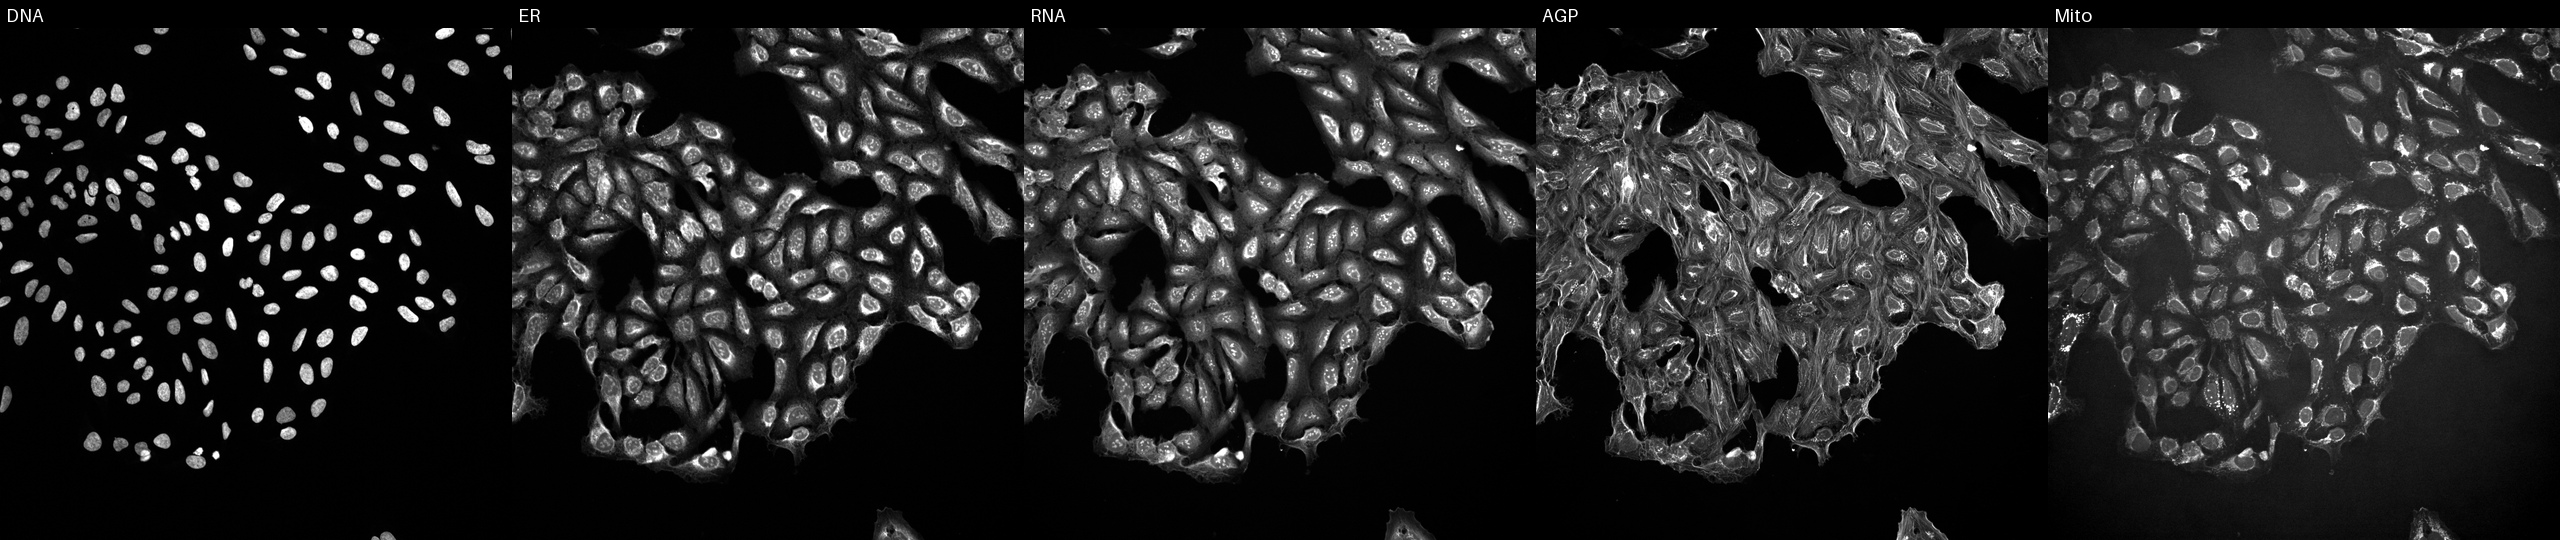
High-content fluorescence microscopy (Cell Painting). Cell line: U2OS. Perturbation: treated with a small-molecule compound (InChIKey QFOYCIFDMQRRKZ-UHFFFAOYSA-N) [SMILES: O=S(=O)(c1ccccc1Br)N1CC(Cn2cncn2)C1] (JUMP id JCP2022_073097). Channels (left→right): DNA (nuclei); ER (endoplasmic reticulum); RNA (nucleoli and cytoplasmic RNA); AGP (actin cytoskeleton, Golgi, and plasma membrane); Mito (mitochondria).